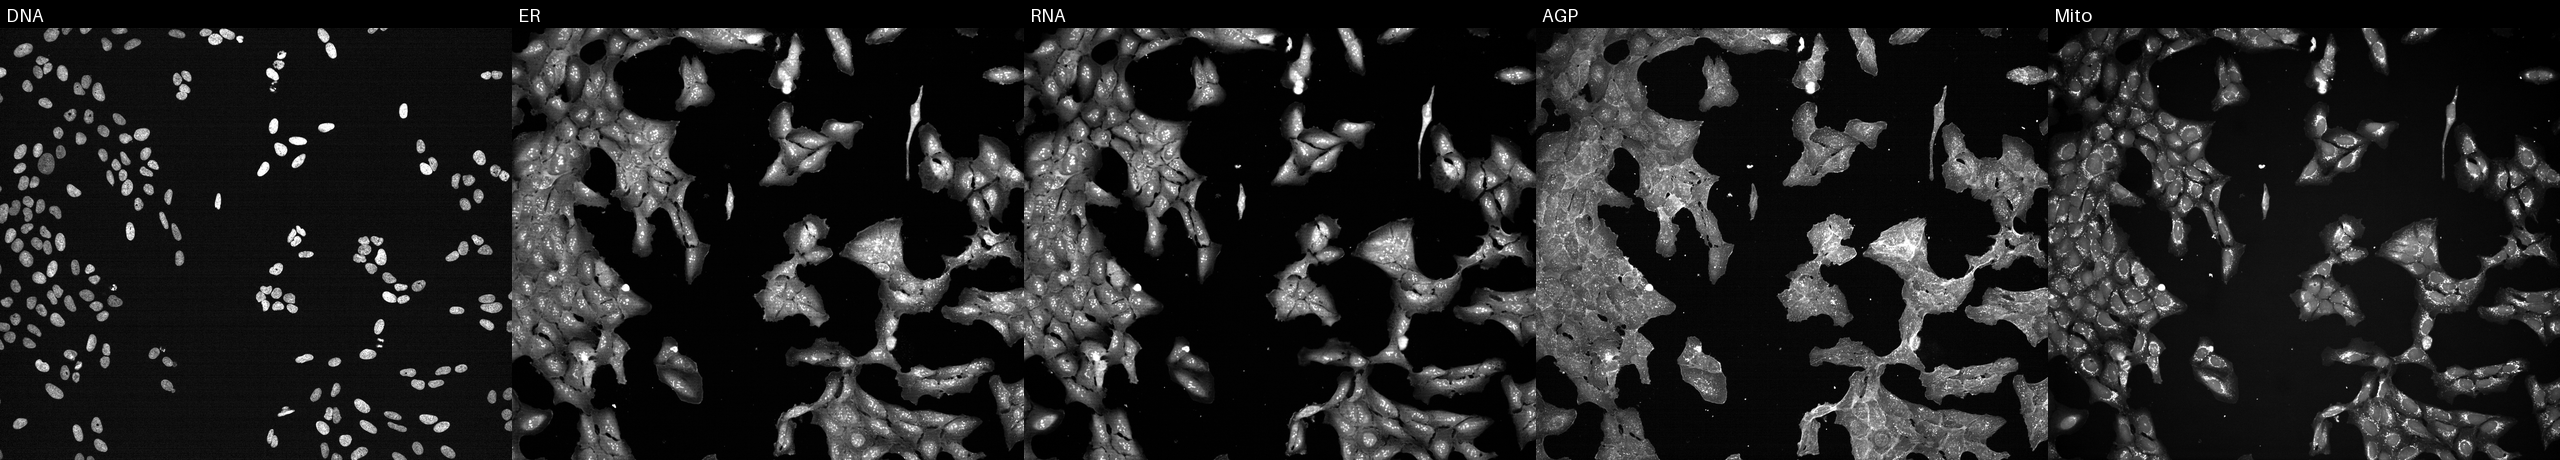
U2OS cells, Cell Painting assay, treated with a small-molecule compound (InChIKey WGZOTBUYUFBEPZ-UHFFFAOYSA-N). The five panels, left to right, show DNA, ER, RNA, AGP, and Mito. Each panel is percentile-stretched 16-bit fluorescence. Source 7, plate CP2-SC1-25, well B09.